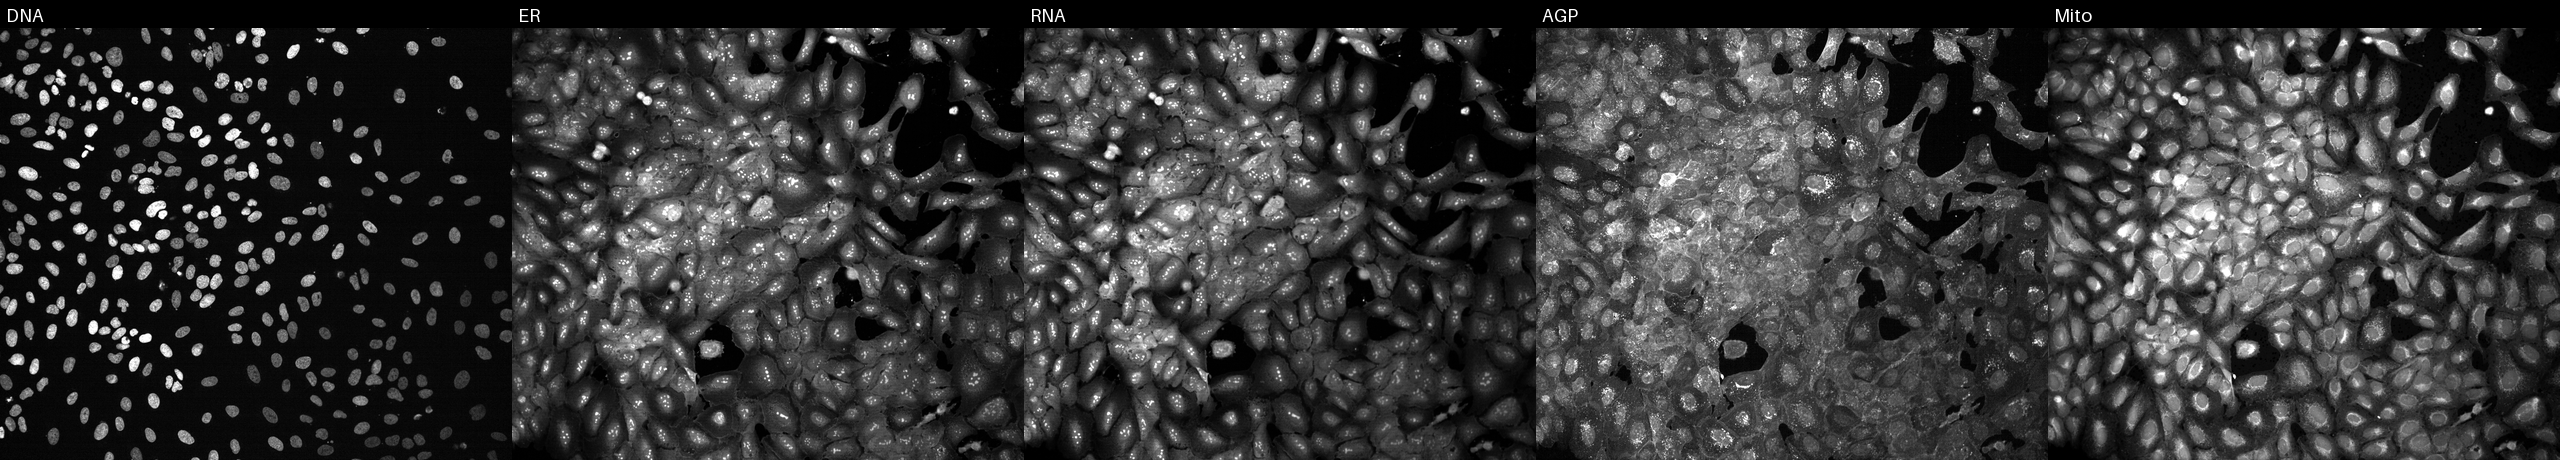
Panels show, left to right, DNA, ER, RNA, AGP, and Mito. U2OS osteosarcoma cells CRISPR-edited to disrupt NOD1 (JUMP id JCP2022_804634). Cell Painting assay, JUMP-CP dataset. Source 13, plate CP-CC9-R1-02, well G18.